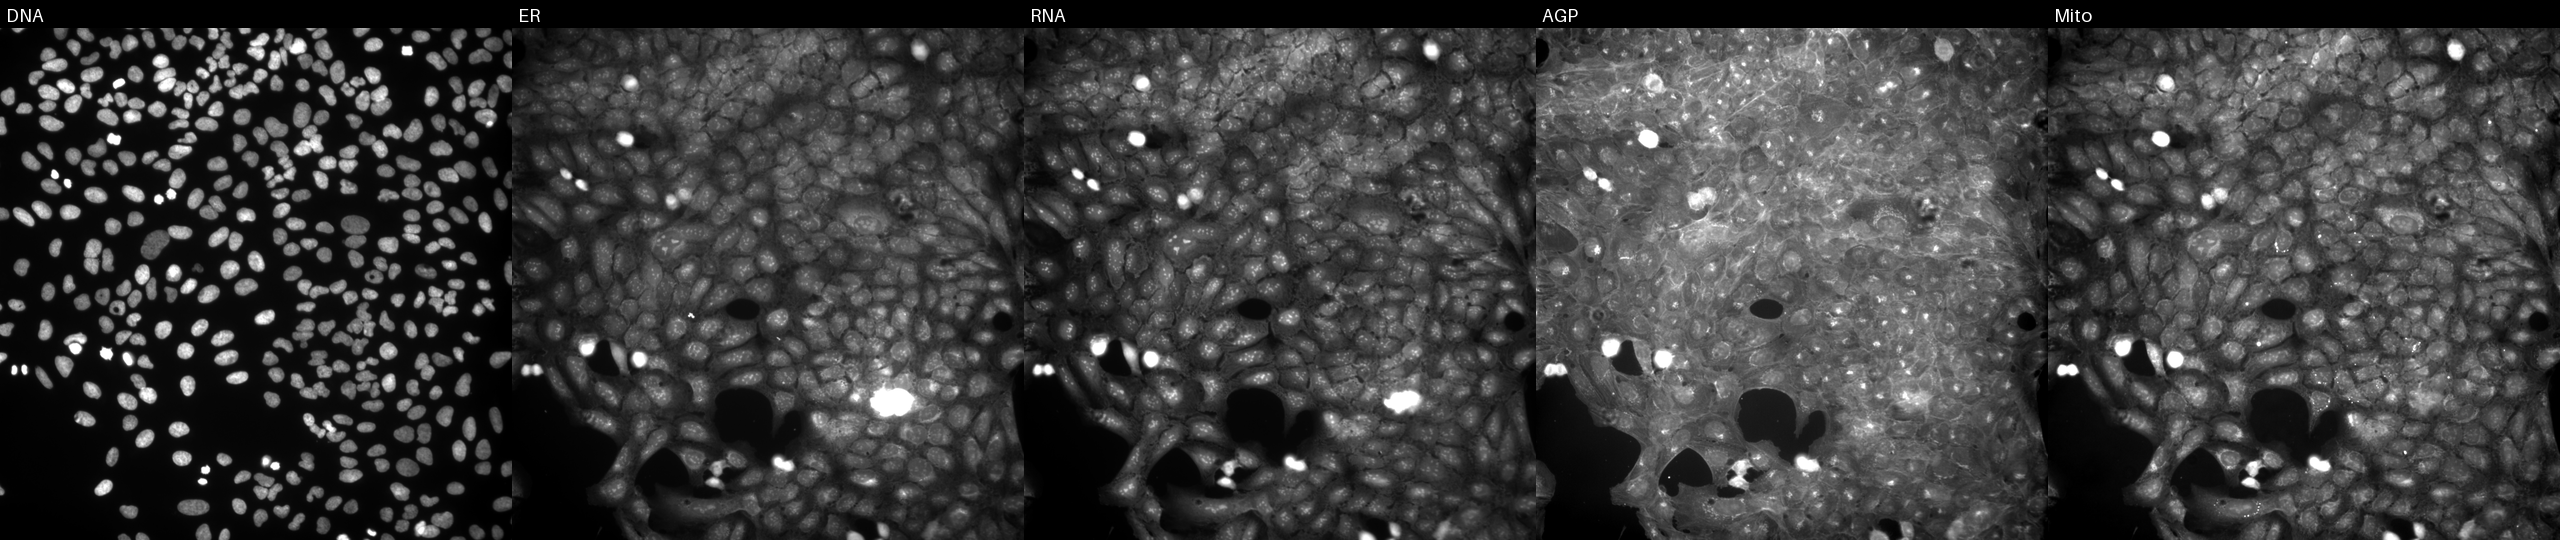
JUMP Cell Painting — COMPOUND plate. U2OS cells treated with a small-molecule compound (InChIKey ANSLSYSYRAEXOT-UHFFFAOYSA-N). Panels show, left to right, DNA (nuclei); ER (endoplasmic reticulum); RNA (nucleoli and cytoplasmic RNA); AGP (actin cytoskeleton, Golgi, and plasma membrane); Mito (mitochondria). Source 9, plate GR00003382, well B29.